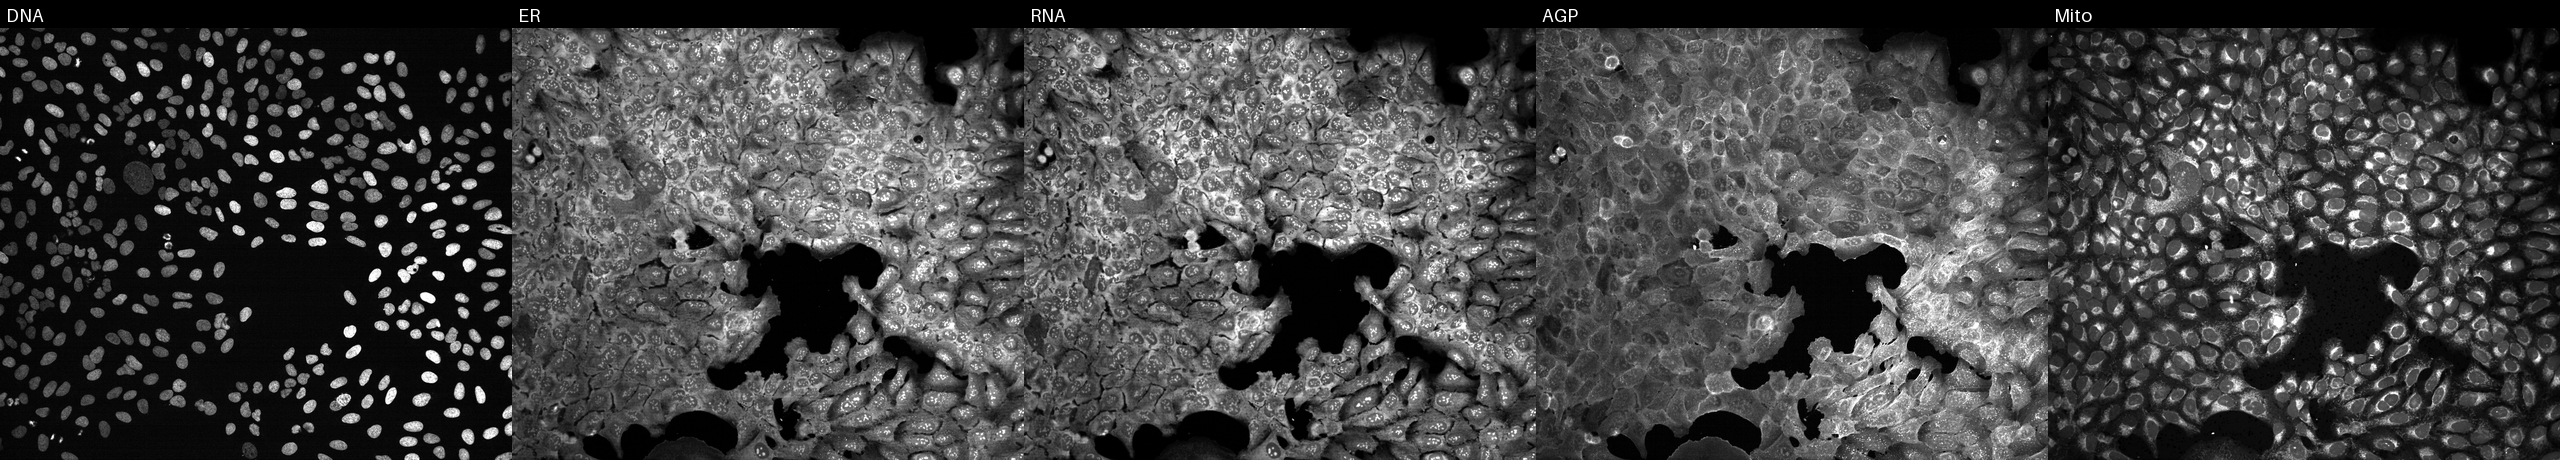
High-content fluorescence microscopy (Cell Painting). Cell line: U2OS. Perturbation: treated with DMSO vehicle only (negative control). Channels (left→right): DNA, ER, RNA, AGP, and Mito. Source 13, plate CP-CC9-R6-19, well L02.